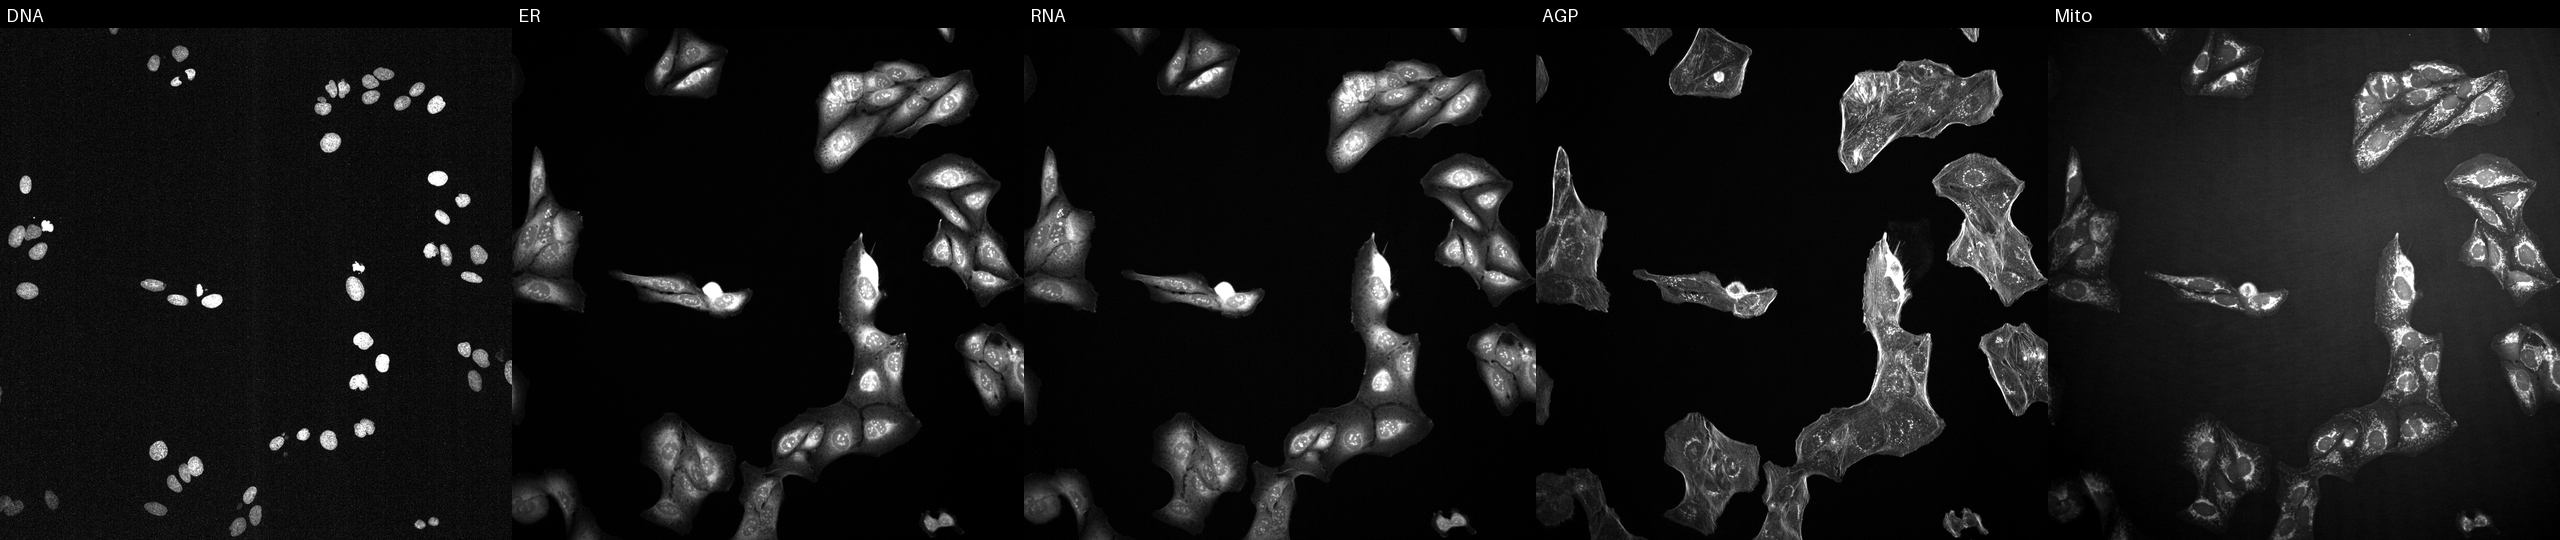
High-content fluorescence microscopy (Cell Painting). Cell line: U2OS. Perturbation: perturbed with a small-molecule compound (InChIKey PMXCMJLOPOFPBT-UHFFFAOYSA-N) (JUMP id JCP2022_069668). The five panels, left to right, show DNA (nuclei); ER (endoplasmic reticulum); RNA (nucleoli and cytoplasmic RNA); AGP (actin cytoskeleton, Golgi, and plasma membrane); Mito (mitochondria).